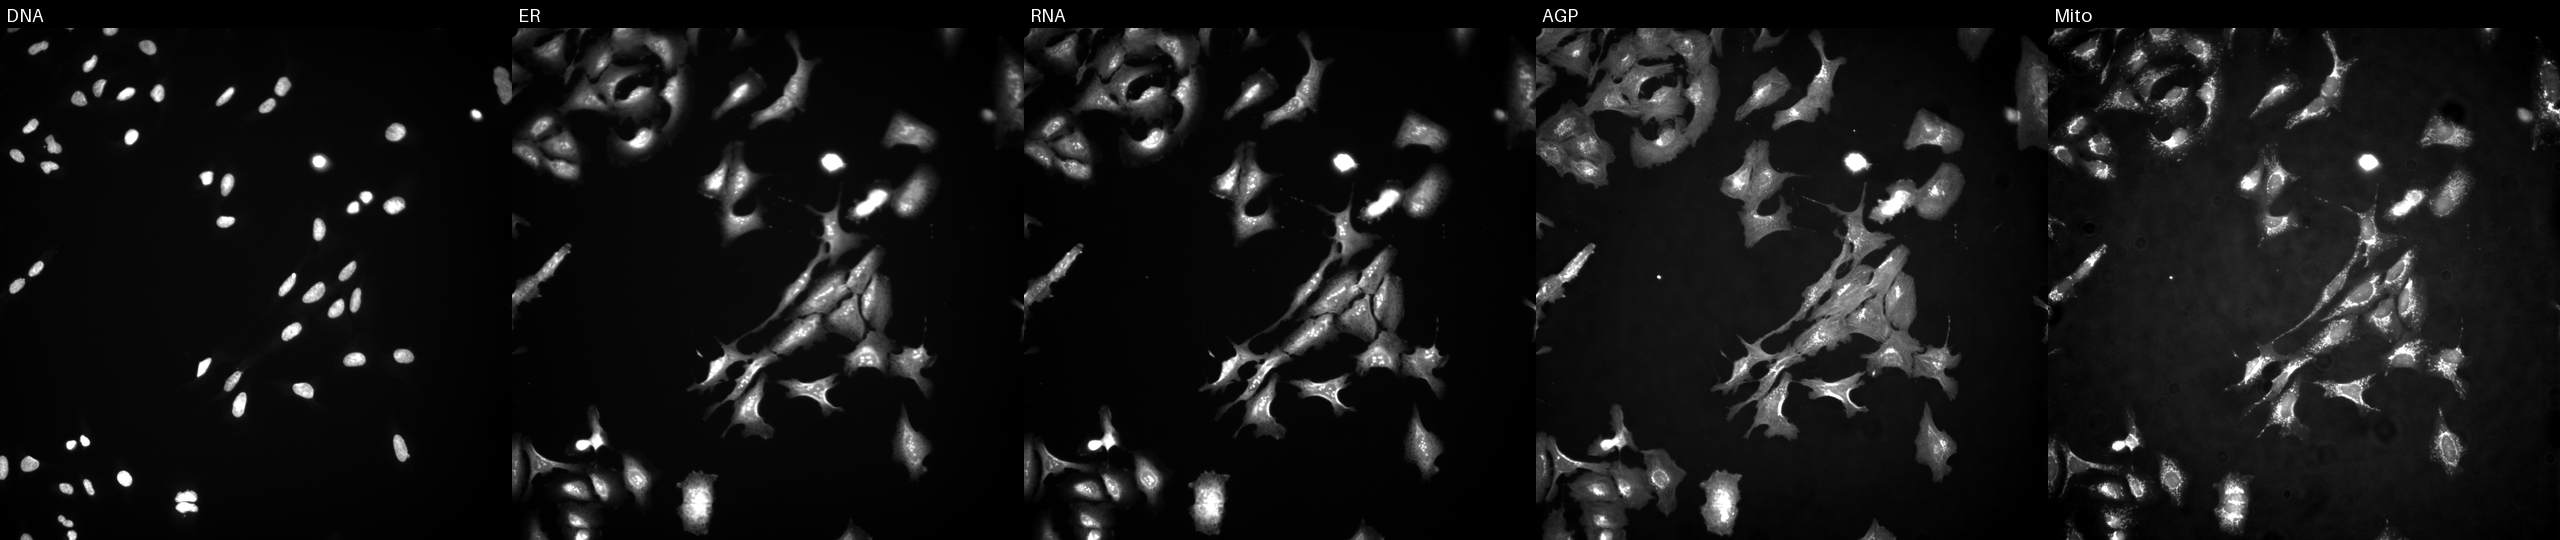
High-content fluorescence microscopy (Cell Painting). Cell line: U2OS. Perturbation: overexpressing KAT7 via ORF transduction. Channels (left→right): DNA, ER, RNA, AGP, and Mito.